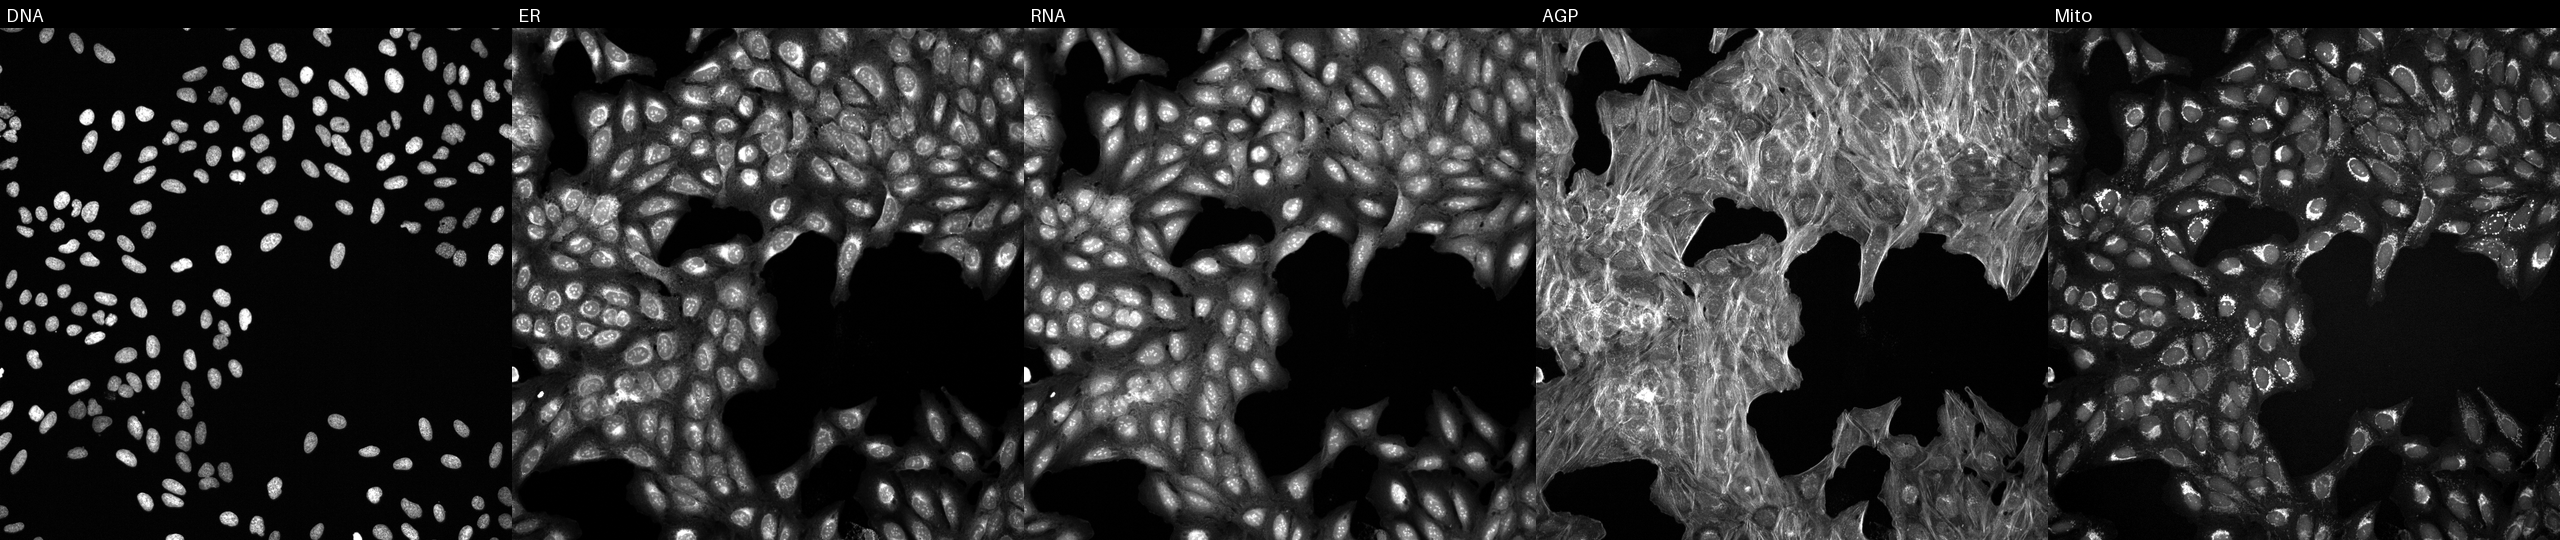
Five-channel Cell Painting image of U2OS cells treated with a small-molecule compound (InChIKey SIIKEKXZGVVGID-UHFFFAOYSA-N). Channels (left→right): DNA (nuclei); ER (endoplasmic reticulum); RNA (nucleoli and cytoplasmic RNA); AGP (actin cytoskeleton, Golgi, and plasma membrane); Mito (mitochondria). Source 6, plate 110000293083, well M17.